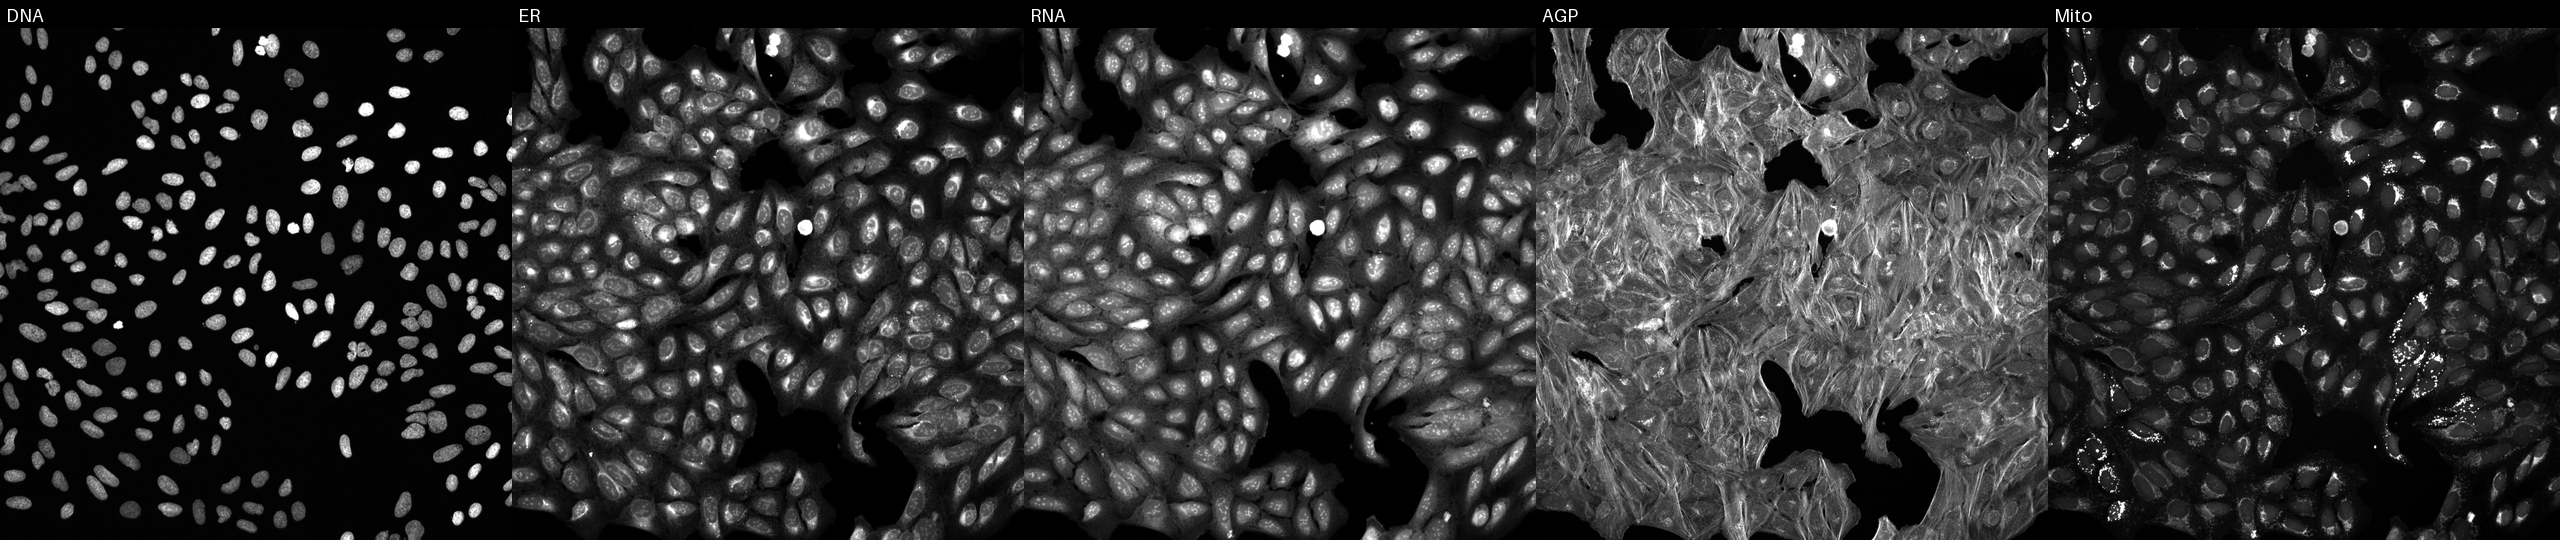
JUMP Cell Painting — COMPOUND plate. U2OS cells treated with DMSO vehicle only (negative control). From left to right: Hoechst 33342, concanavalin A, SYTO 14, phalloidin and WGA, MitoTracker. Source 6, plate 110000293083, well J02.